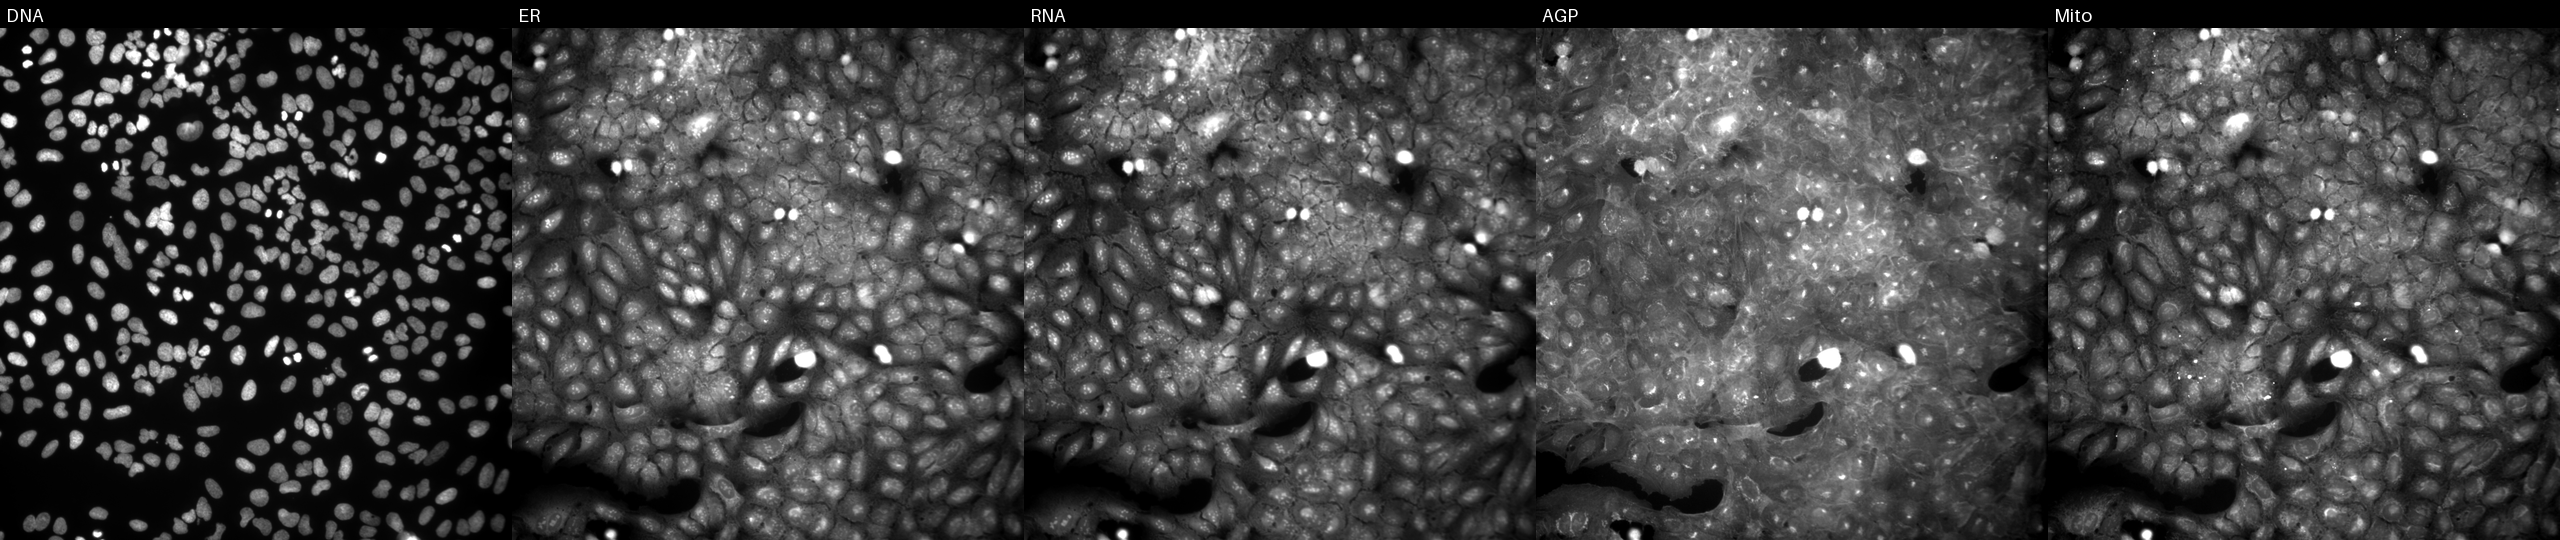
High-content fluorescence microscopy (Cell Painting). Cell line: U2OS. Perturbation: treated with a small-molecule compound. Channels (left→right): Hoechst 33342, concanavalin A, SYTO 14, phalloidin and WGA, MitoTracker.